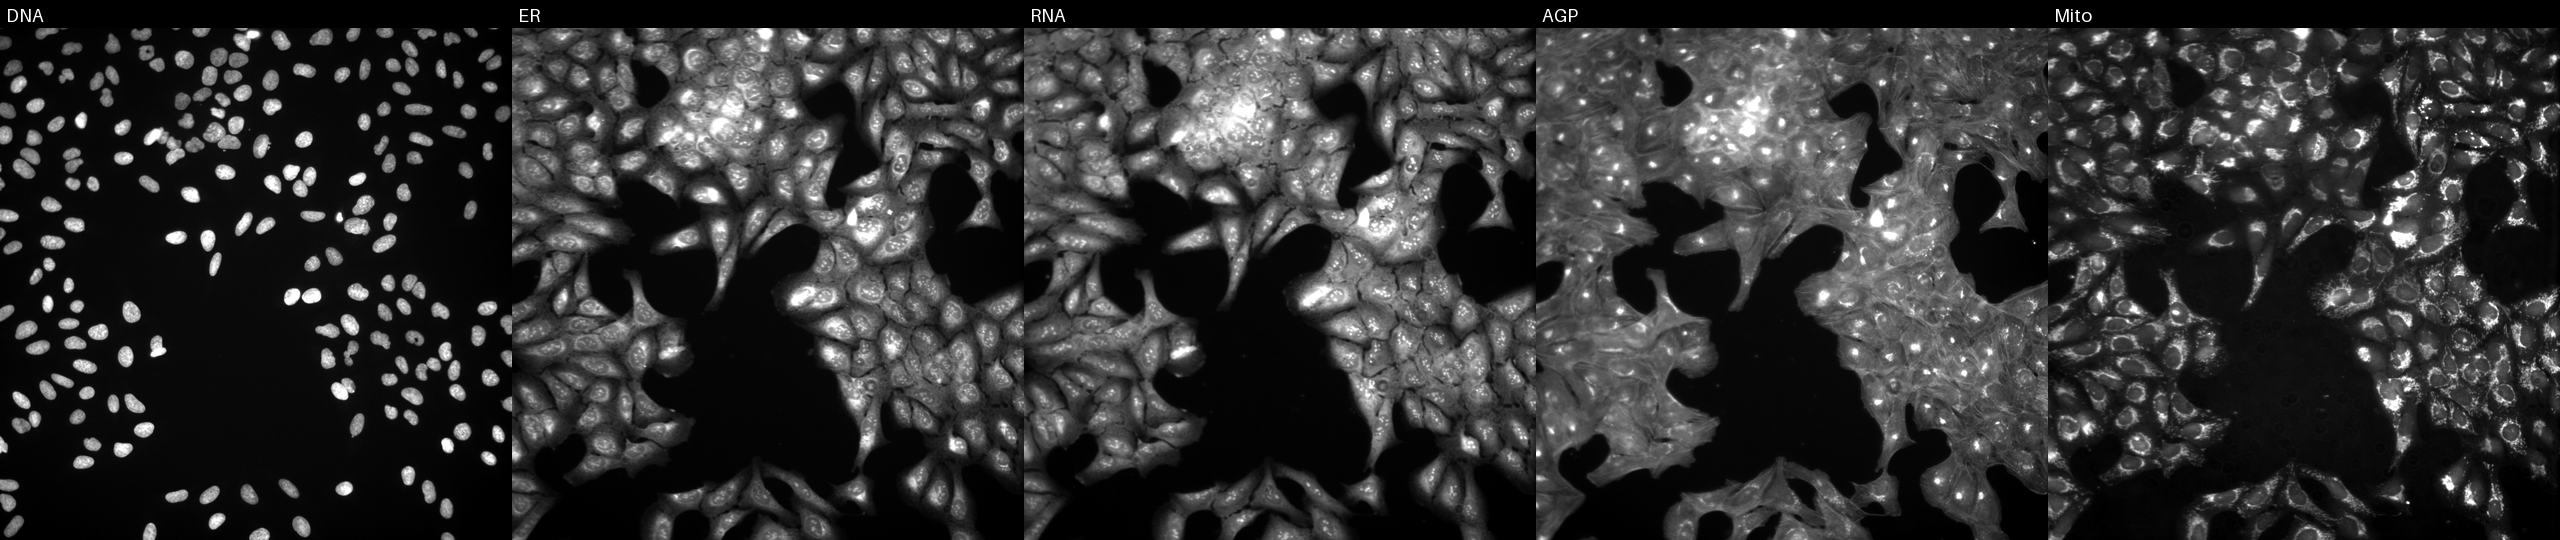
Channels (left→right): Hoechst 33342, concanavalin A, SYTO 14, phalloidin and WGA, MitoTracker. U2OS osteosarcoma cells treated with a small-molecule compound (InChIKey NEMHKCNXXRQYRF-UHFFFAOYSA-N). Cell Painting assay, JUMP-CP dataset.